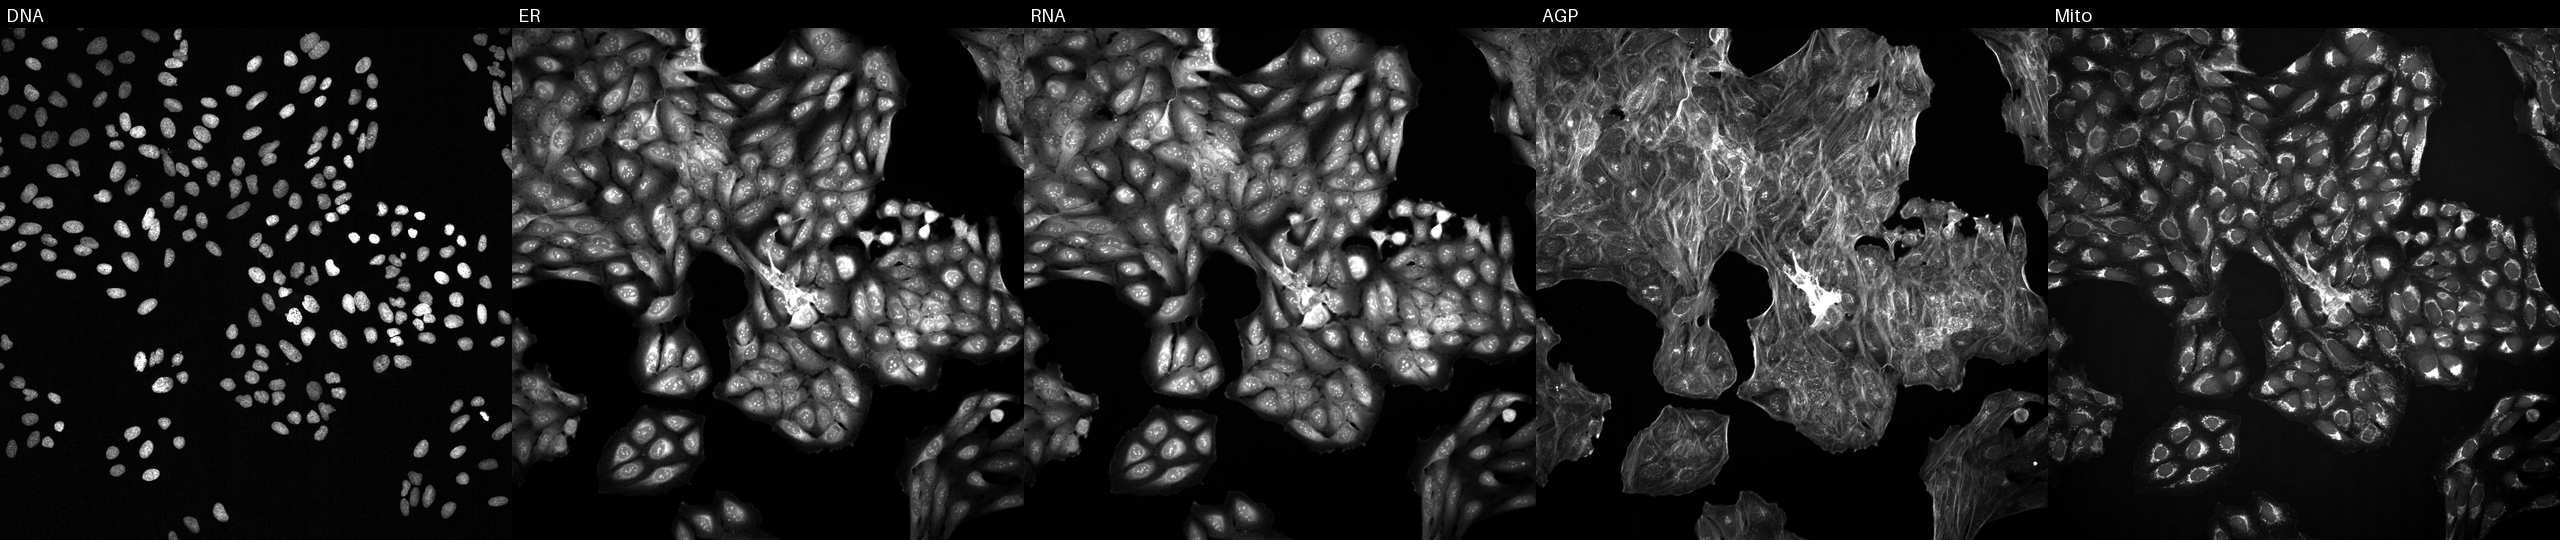
This image strip shows the five Cell Painting channels for a single field of U2OS cells exposed to DMSO alone as a negative control. Panels show, left to right, DNA (nuclei); ER (endoplasmic reticulum); RNA (nucleoli and cytoplasmic RNA); AGP (actin cytoskeleton, Golgi, and plasma membrane); Mito (mitochondria).